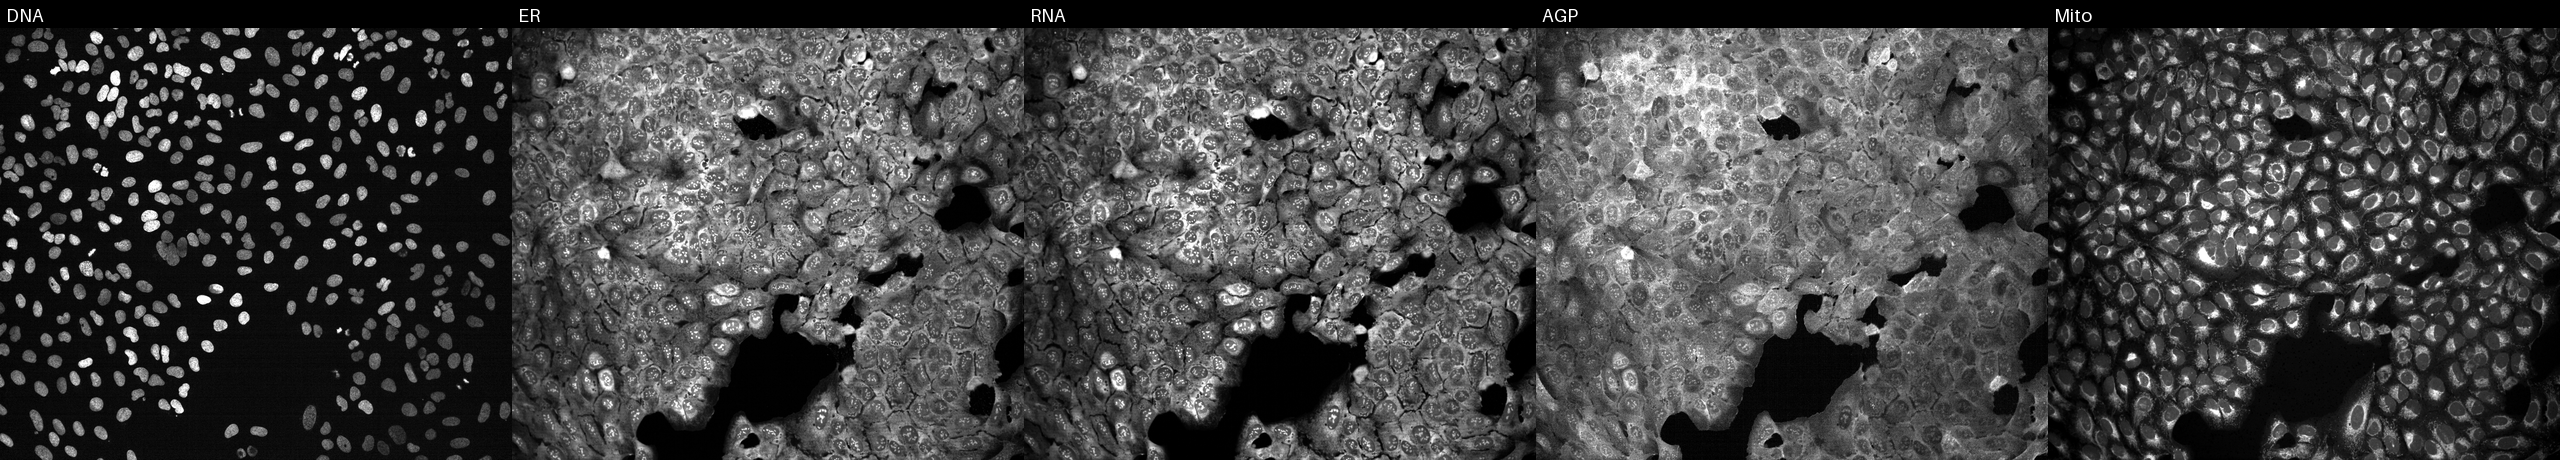
The five panels, left to right, show Hoechst 33342, concanavalin A, SYTO 14, phalloidin and WGA, MitoTracker. U2OS osteosarcoma cells CRISPR-edited to disrupt SLC15A4 (JUMP id JCP2022_806383). Cell Painting assay, JUMP-CP dataset.